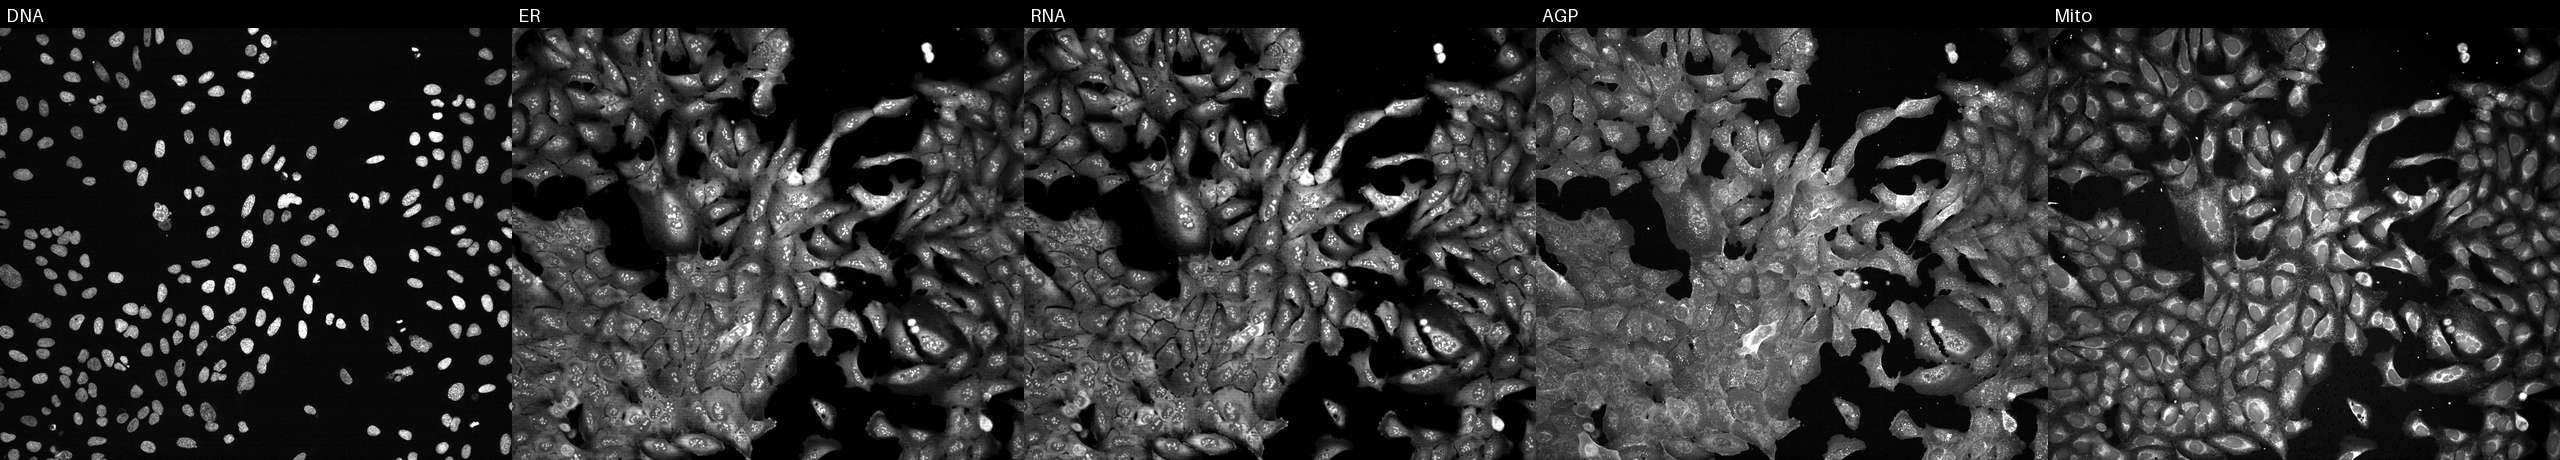
U2OS cells, Cell Painting assay, following CRISPR knockout of SMUG1. Channels (left→right): Hoechst 33342, concanavalin A, SYTO 14, phalloidin and WGA, MitoTracker. Each panel is percentile-stretched 16-bit fluorescence. Source 13, plate CP-CC9-R5-01, well M05.